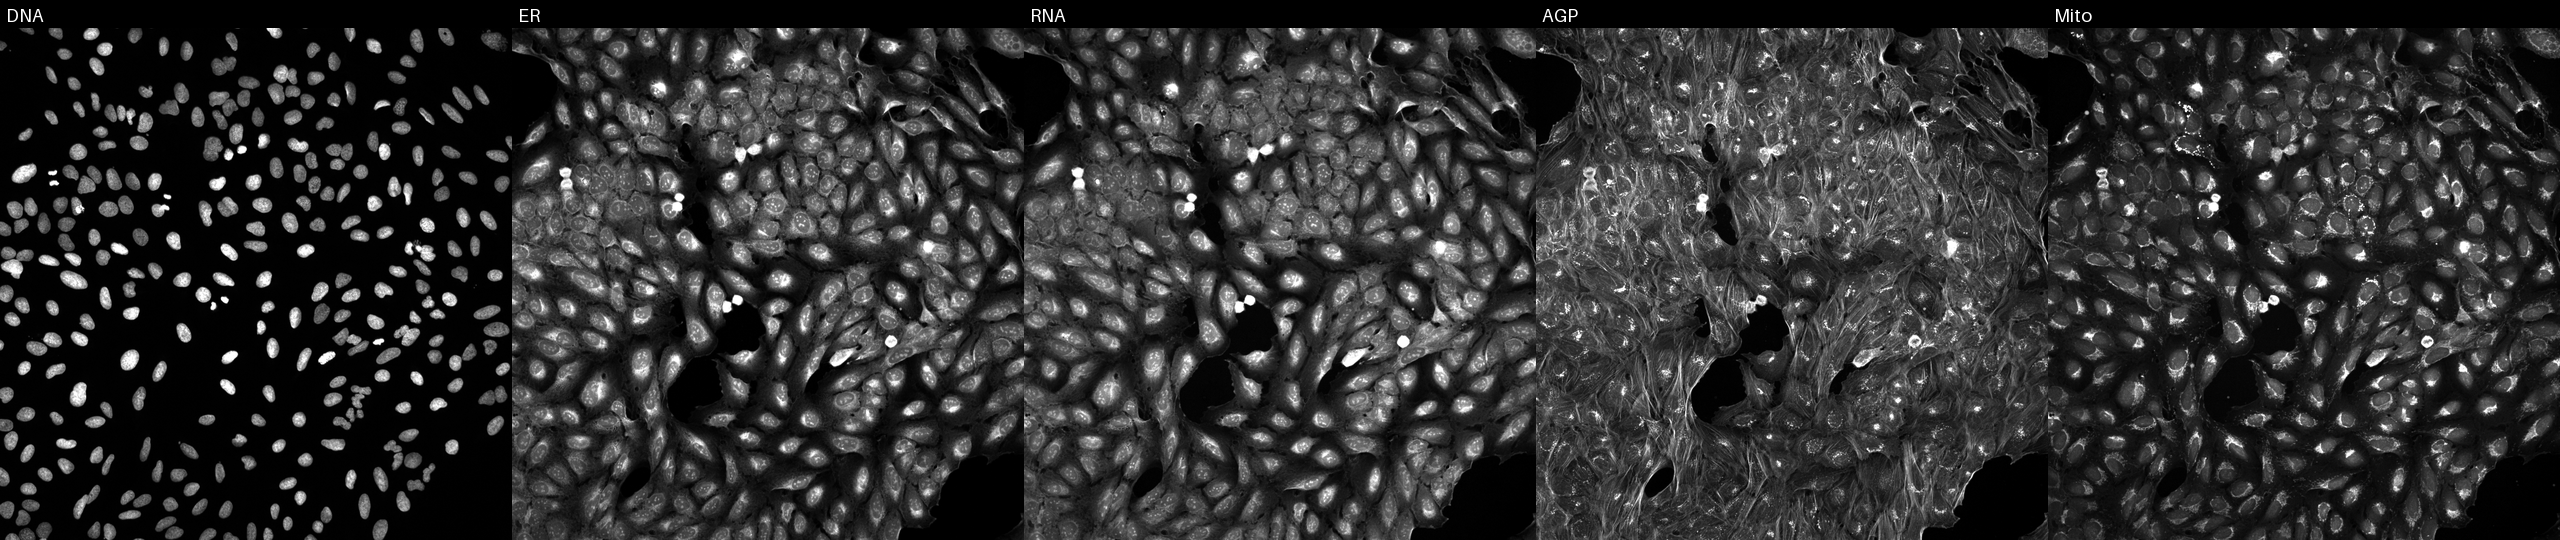
Five-channel Cell Painting image of U2OS cells perturbed with a small-molecule compound (InChIKey KFAKESMKRPNZTM-UHFFFAOYSA-N) [SMILES: COc1ccc(OC)c2c(=S)c3ccccc3[nH]c12] (JUMP id JCP2022_044197). Panels show, left to right, DNA (nuclei); ER (endoplasmic reticulum); RNA (nucleoli and cytoplasmic RNA); AGP (actin cytoskeleton, Golgi, and plasma membrane); Mito (mitochondria).